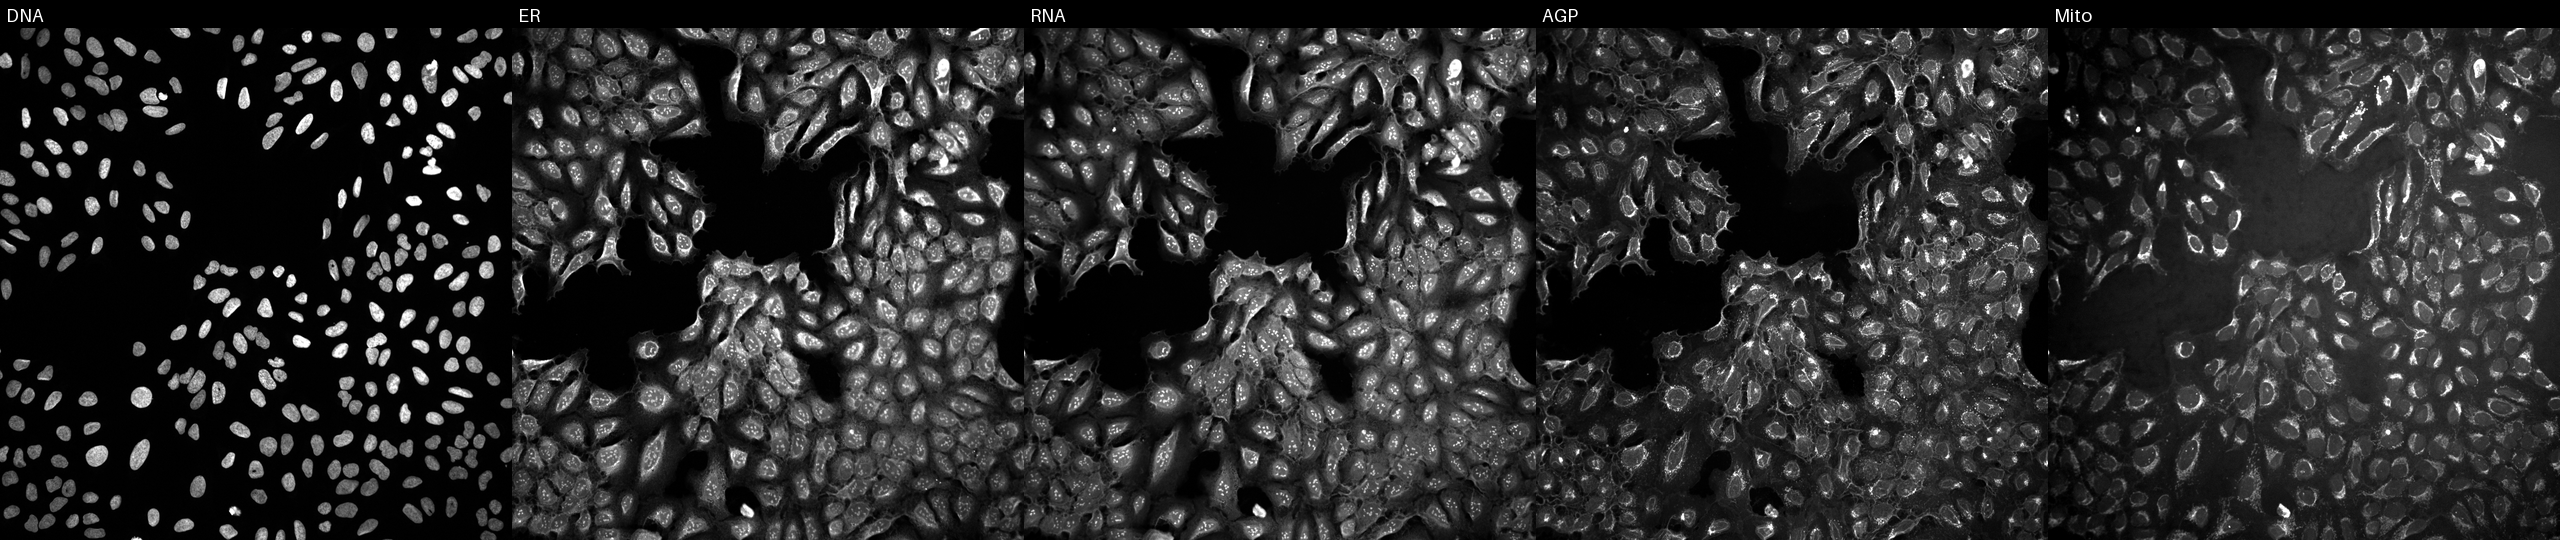
U2OS cells, Cell Painting assay, treated with a small-molecule compound [SMILES: COC(=O)C1=C(C#N)N=C(C)C(C(=O)OC(C)C)C1c1cccc([N+](=O)[O-])c1]. From left to right: DNA (nuclei); ER (endoplasmic reticulum); RNA (nucleoli and cytoplasmic RNA); AGP (actin cytoskeleton, Golgi, and plasma membrane); Mito (mitochondria). Each panel is percentile-stretched 16-bit fluorescence.